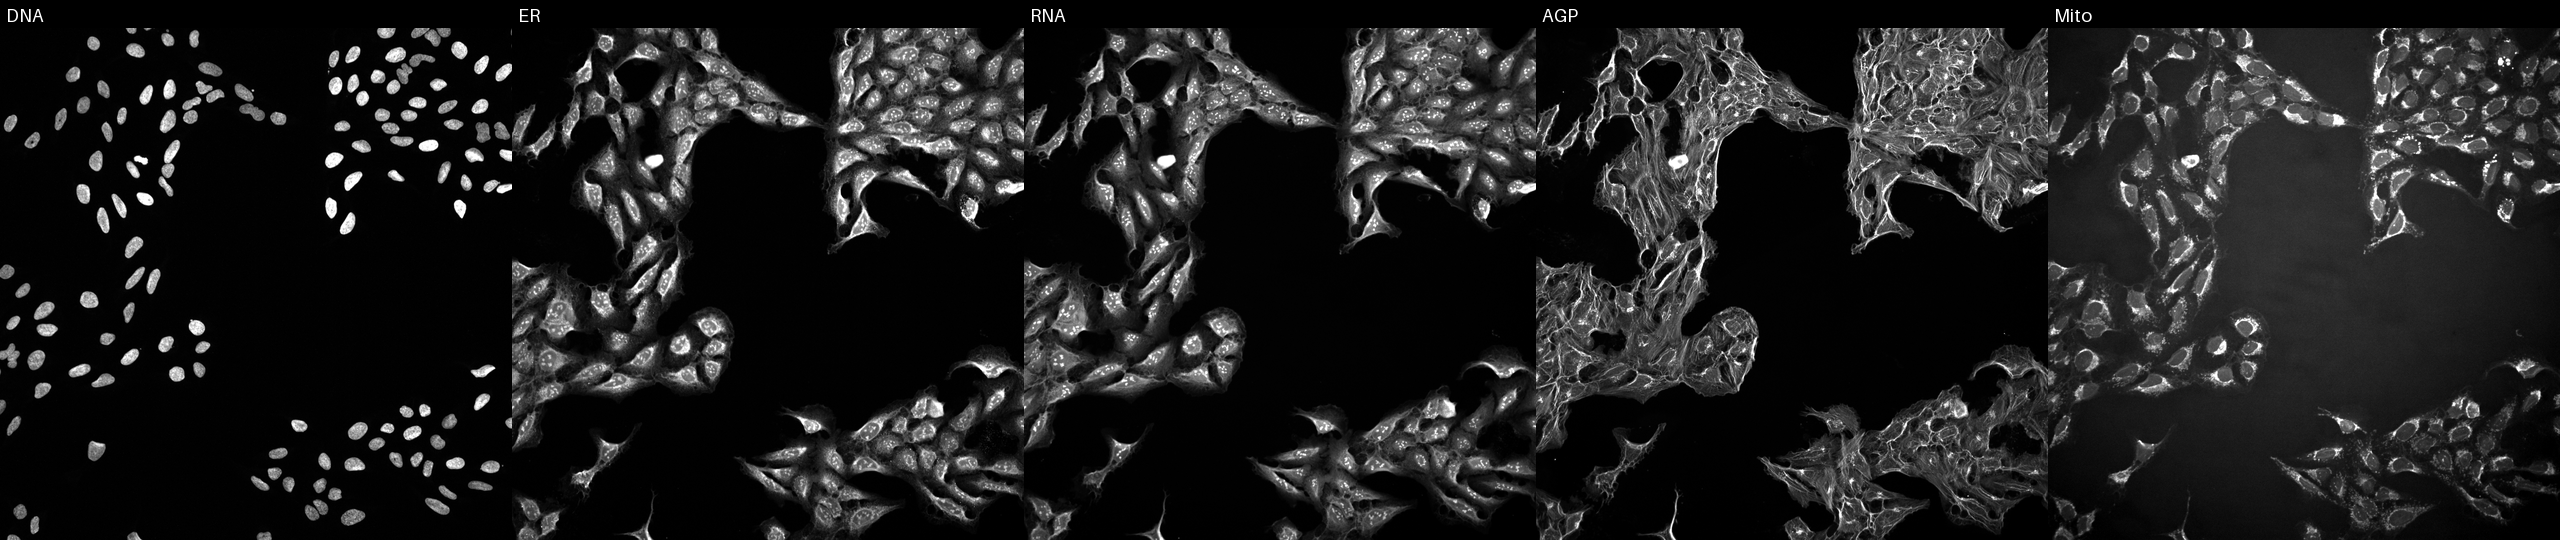
Five-channel Cell Painting image of U2OS cells perturbed with a small-molecule compound (InChIKey WPEWQEMJFLWMLV-UHFFFAOYSA-N) (JUMP id JCP2022_100264). Panels show, left to right, DNA (nuclei); ER (endoplasmic reticulum); RNA (nucleoli and cytoplasmic RNA); AGP (actin cytoskeleton, Golgi, and plasma membrane); Mito (mitochondria). Source 10, plate Dest210727-153003, well A07.